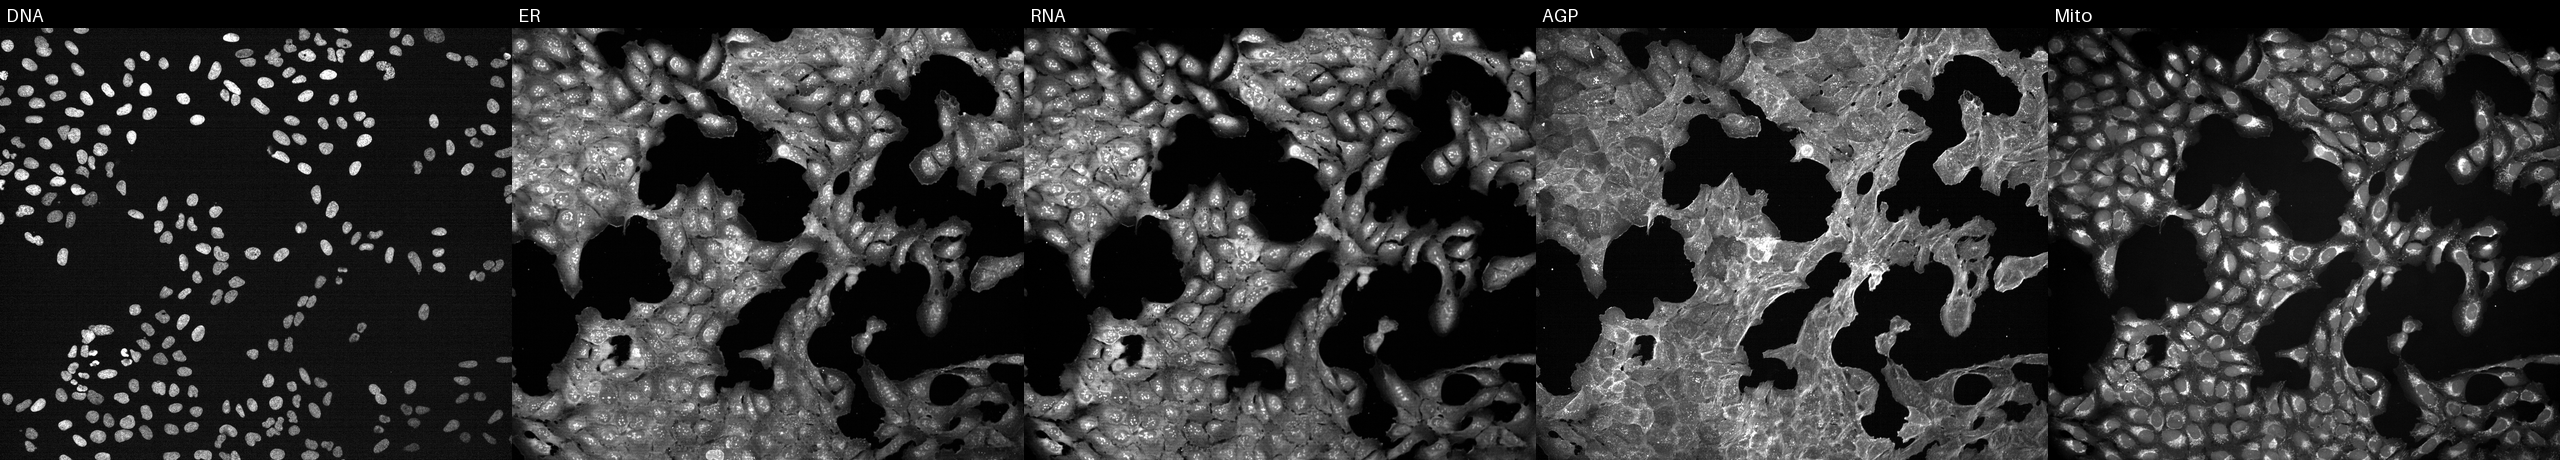
High-content fluorescence microscopy (Cell Painting). Cell line: U2OS. Perturbation: treated with a small-molecule compound (InChIKey PIWKPBJCKXDKJR-UHFFFAOYSA-N) (JUMP id JCP2022_068901). Panels show, left to right, DNA (nuclei); ER (endoplasmic reticulum); RNA (nucleoli and cytoplasmic RNA); AGP (actin cytoskeleton, Golgi, and plasma membrane); Mito (mitochondria).